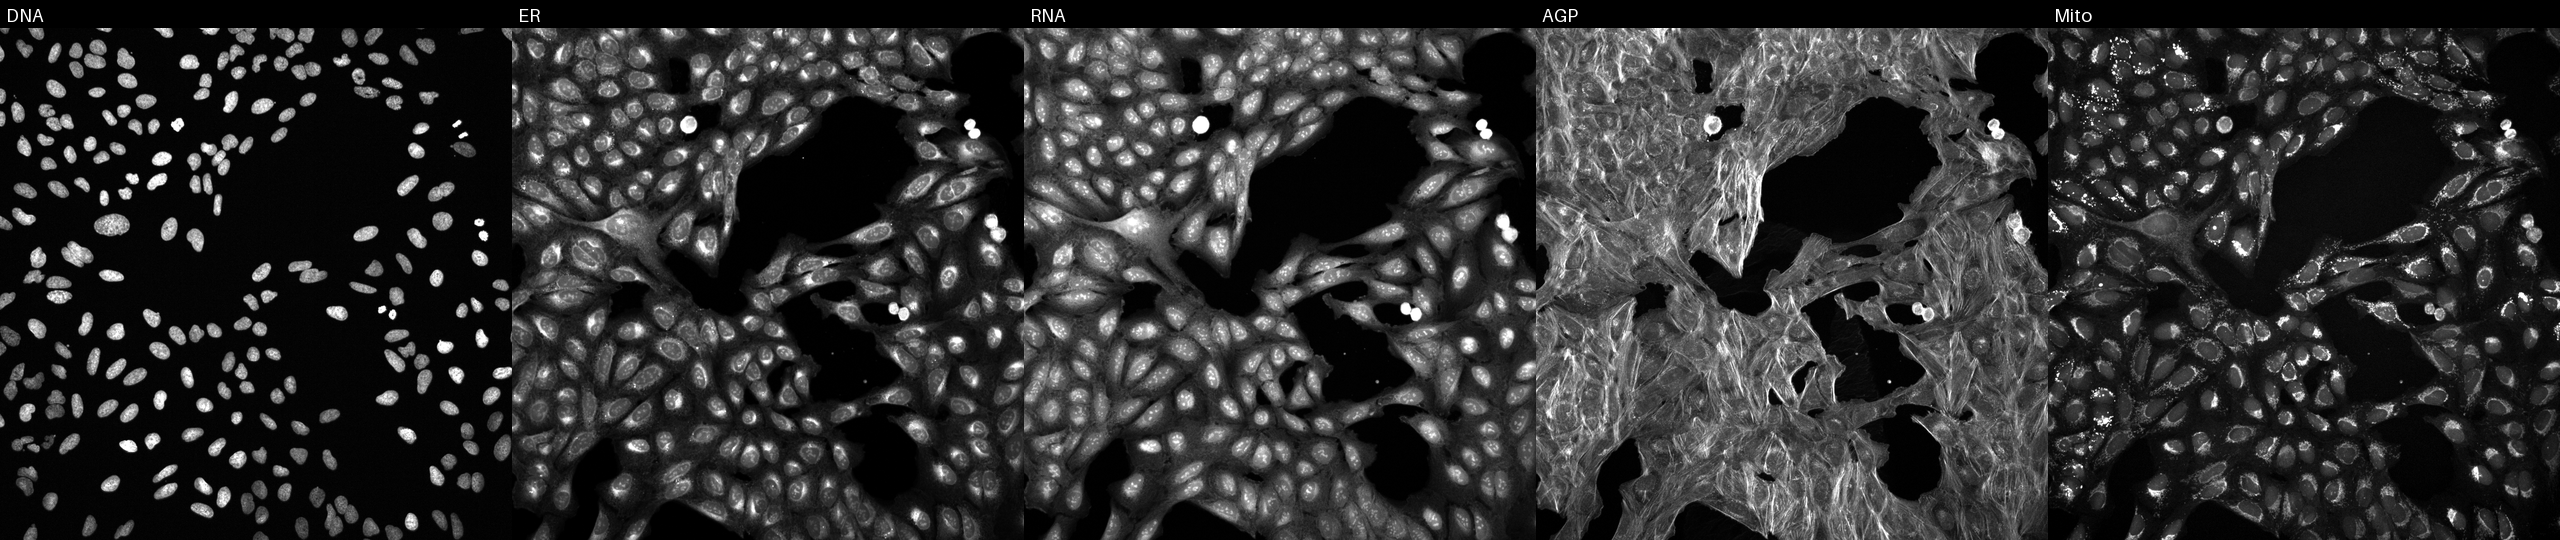
This image strip shows the five Cell Painting channels for a single field of U2OS cells perturbed with a small-molecule compound (InChIKey DCVGEDHPZKSVNJ-UHFFFAOYSA-N). The five panels, left to right, show DNA (nuclei); ER (endoplasmic reticulum); RNA (nucleoli and cytoplasmic RNA); AGP (actin cytoskeleton, Golgi, and plasma membrane); Mito (mitochondria).